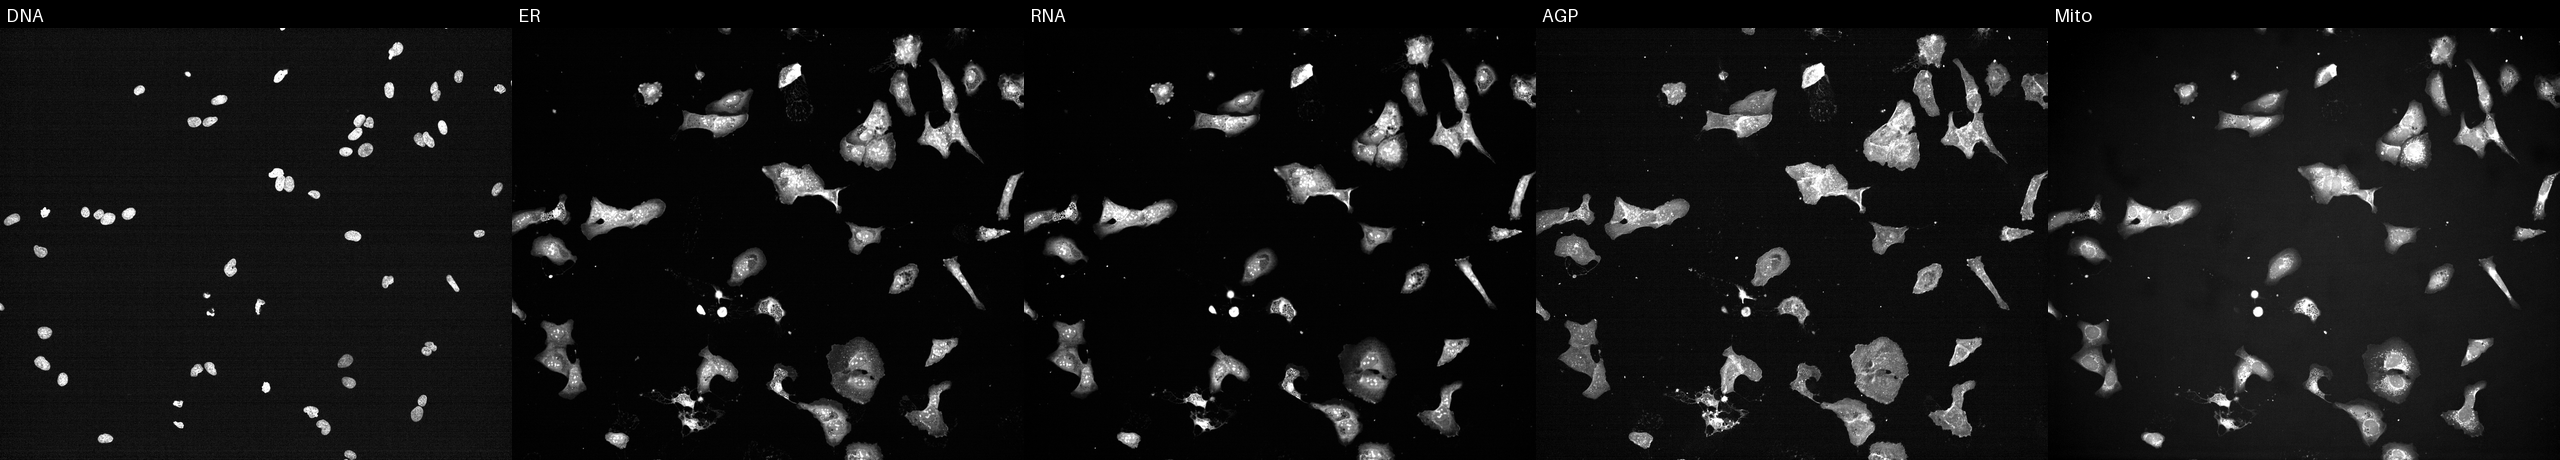
From left to right: DNA (nuclei); ER (endoplasmic reticulum); RNA (nucleoli and cytoplasmic RNA); AGP (actin cytoskeleton, Golgi, and plasma membrane); Mito (mitochondria). U2OS osteosarcoma cells perturbed with a small-molecule compound (InChIKey MAASHDQFQDDECQ-UHFFFAOYSA-N) [SMILES: O=C1C(SCCO)=C(SCCO)C(=O)c2ccccc21]. Cell Painting assay, JUMP-CP dataset. Source 7, plate CP2-SC1-25, well C19.